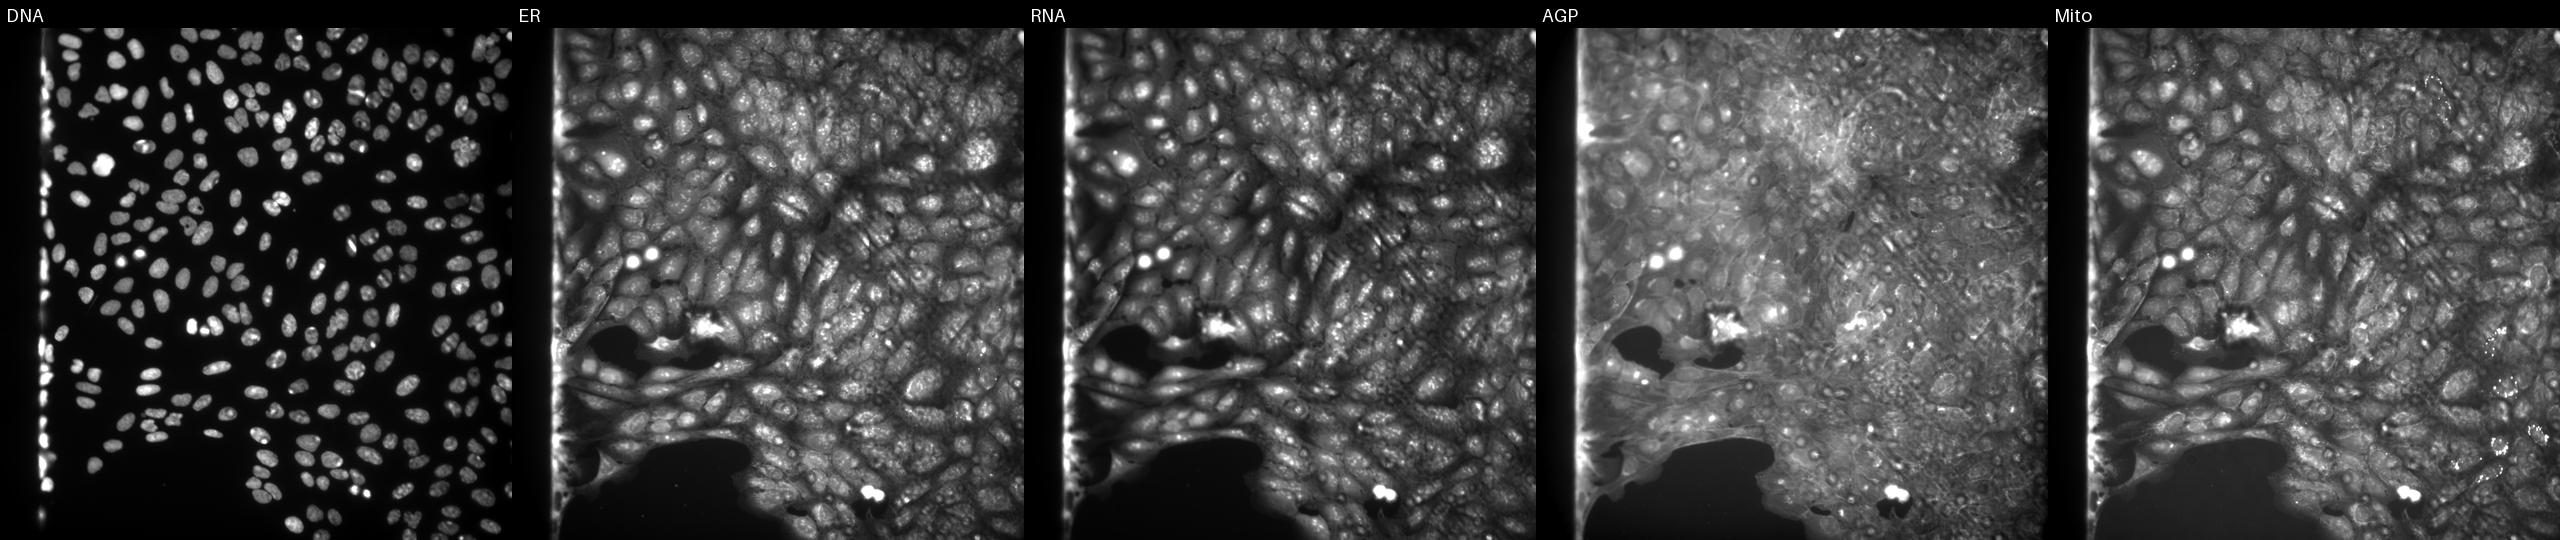
JUMP Cell Painting — COMPOUND plate. U2OS cells treated with a small-molecule compound. The five panels, left to right, show Hoechst 33342, concanavalin A, SYTO 14, phalloidin and WGA, MitoTracker.